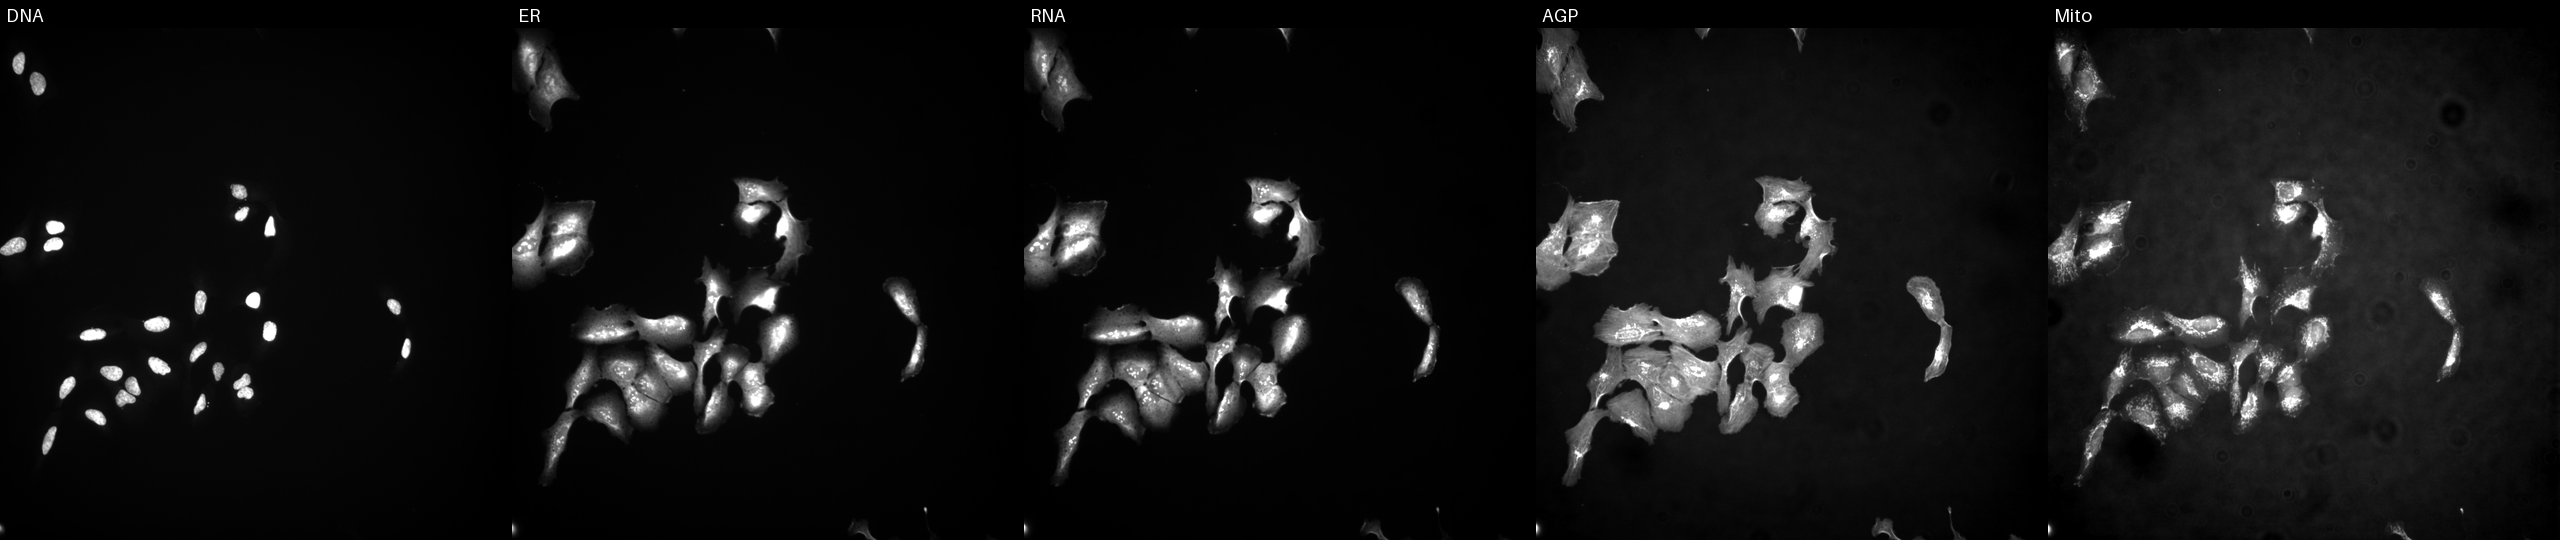
Five-channel Cell Painting image of U2OS cells transduced with an ORF construct for PHOSPHO2. Panels show, left to right, DNA, ER, RNA, AGP, and Mito.